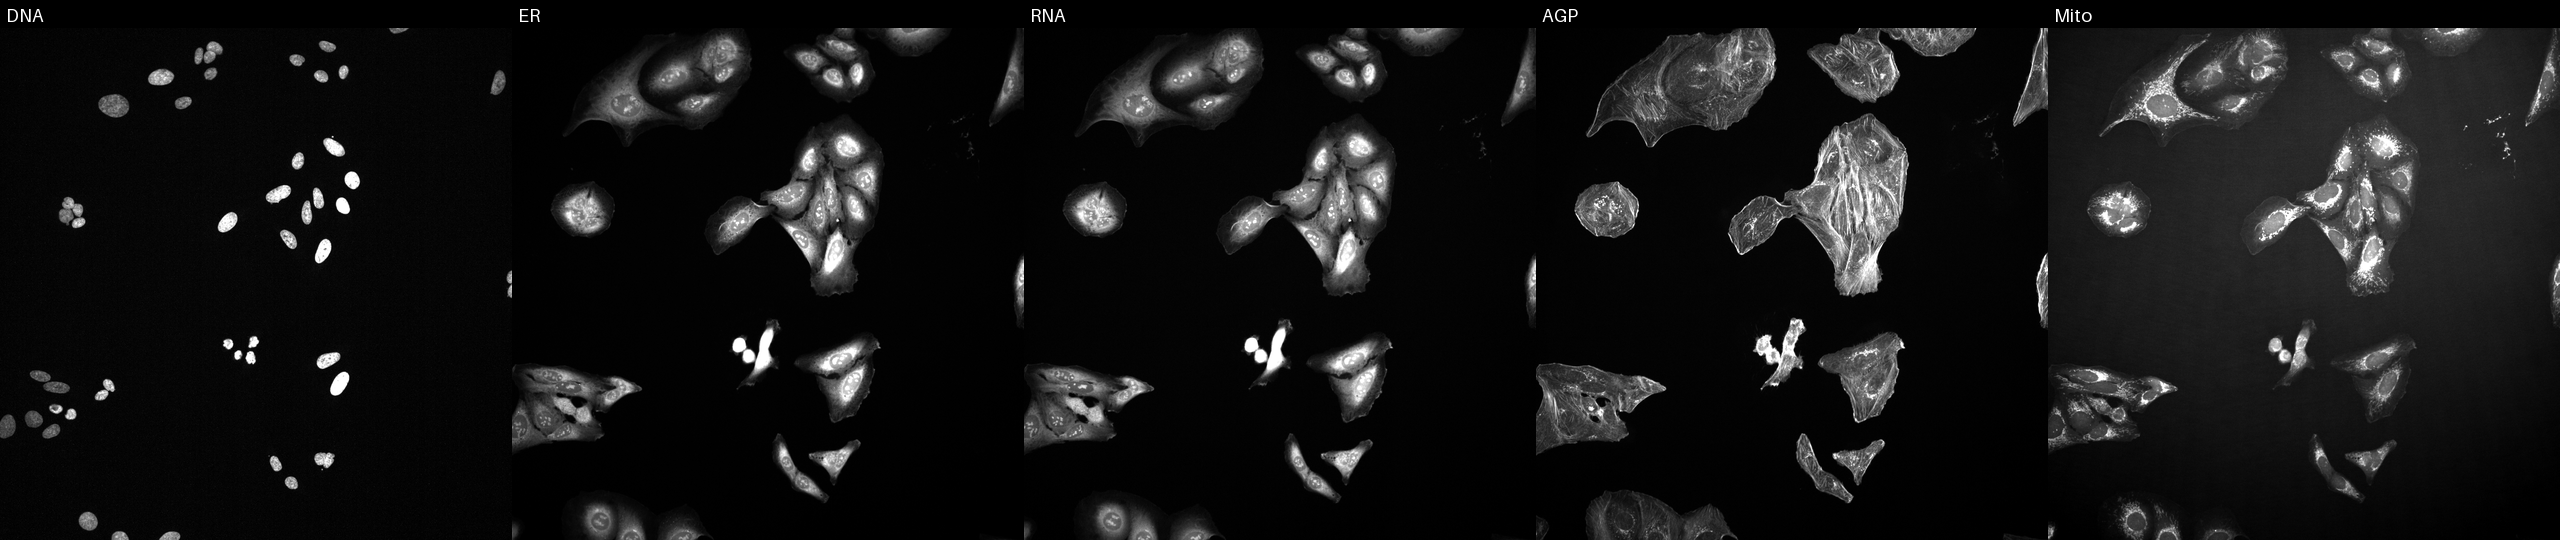
Channels (left→right): DNA (nuclei); ER (endoplasmic reticulum); RNA (nucleoli and cytoplasmic RNA); AGP (actin cytoskeleton, Golgi, and plasma membrane); Mito (mitochondria). U2OS osteosarcoma cells perturbed with a small-molecule compound (JUMP id JCP2022_080150). Cell Painting assay, JUMP-CP dataset. Source 2, plate 1053597936, well B08.